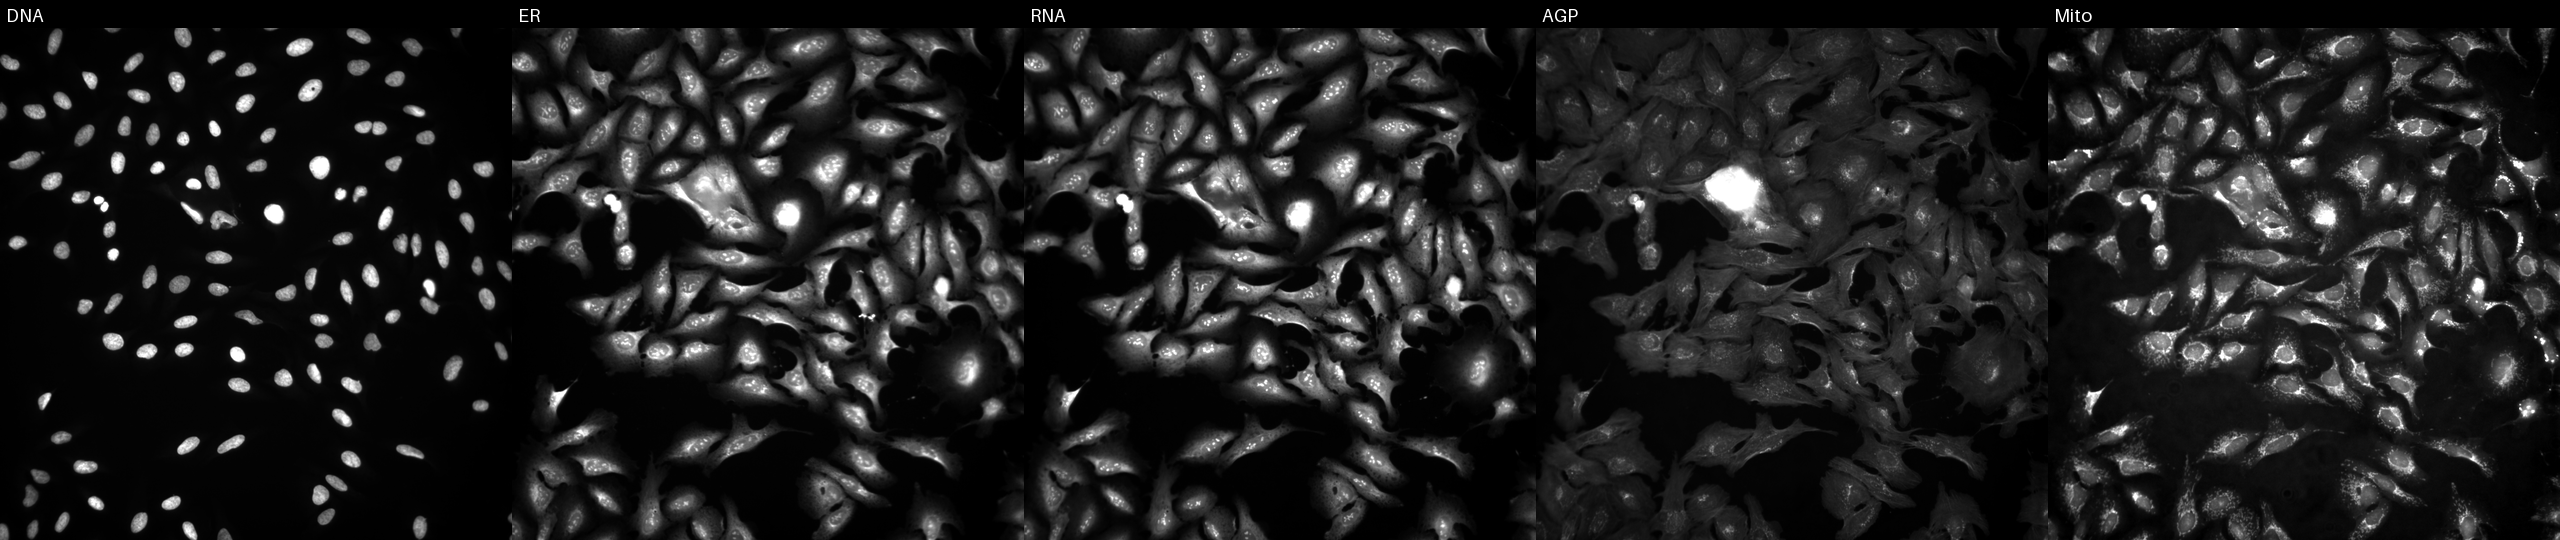
U2OS cells, Cell Painting assay, overexpressing PLXNB1 via ORF transduction (JUMP id JCP2022_910286). Panels show, left to right, DNA, ER, RNA, AGP, and Mito. Each panel is percentile-stretched 16-bit fluorescence.